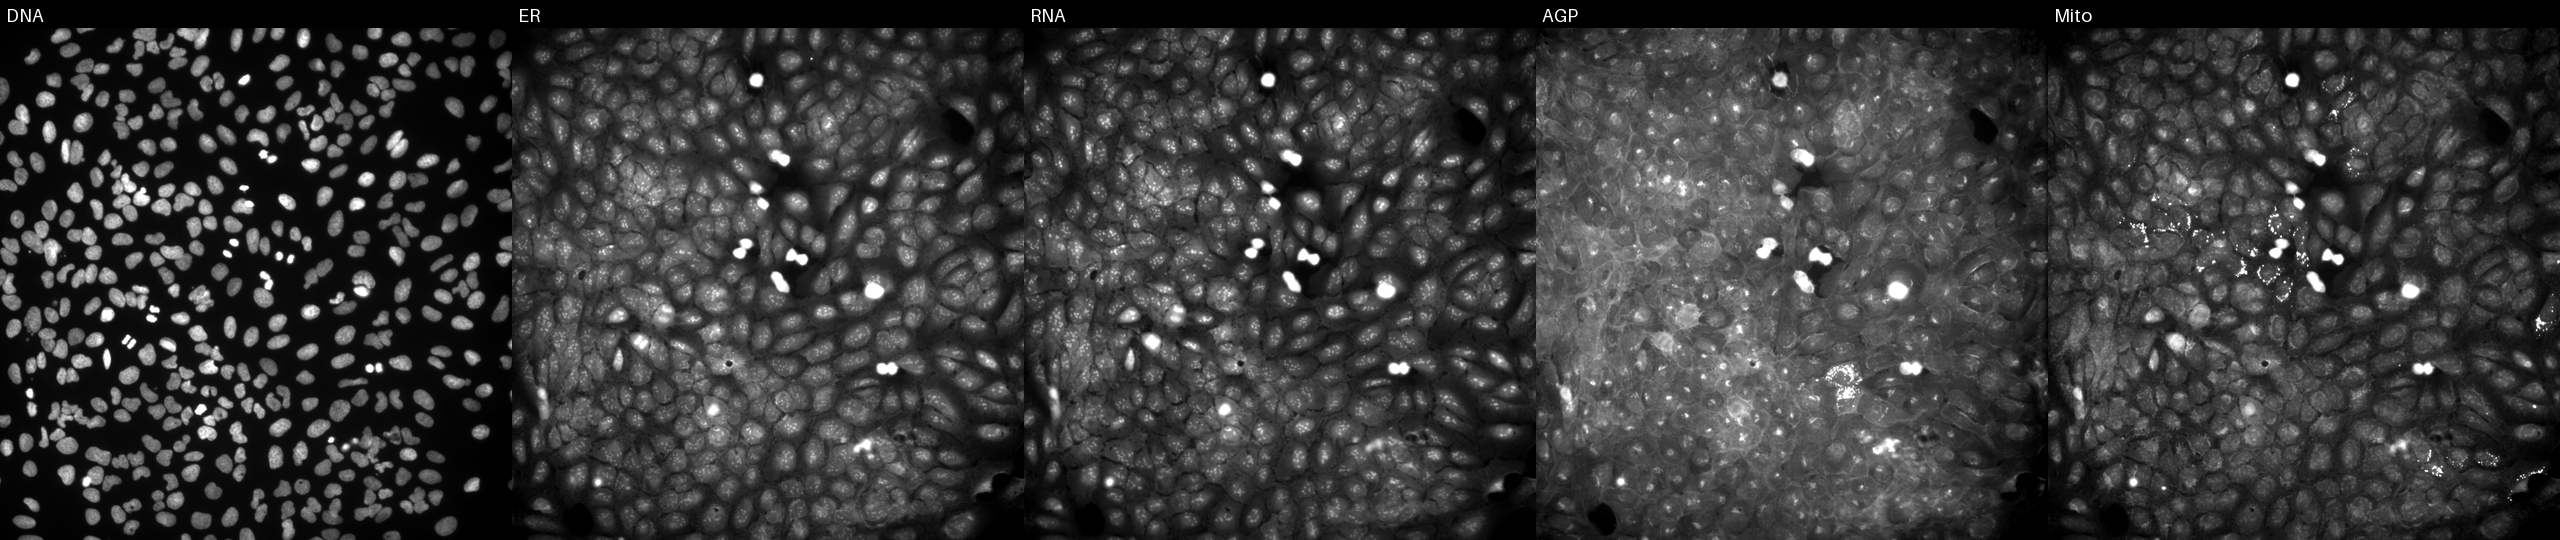
This image strip shows the five Cell Painting channels for a single field of U2OS cells perturbed with a small-molecule compound (InChIKey FFYJZDYSOUIIGH-UHFFFAOYSA-N). The five panels, left to right, show DNA (nuclei); ER (endoplasmic reticulum); RNA (nucleoli and cytoplasmic RNA); AGP (actin cytoskeleton, Golgi, and plasma membrane); Mito (mitochondria). Source 9, plate GR00003382, well R31.